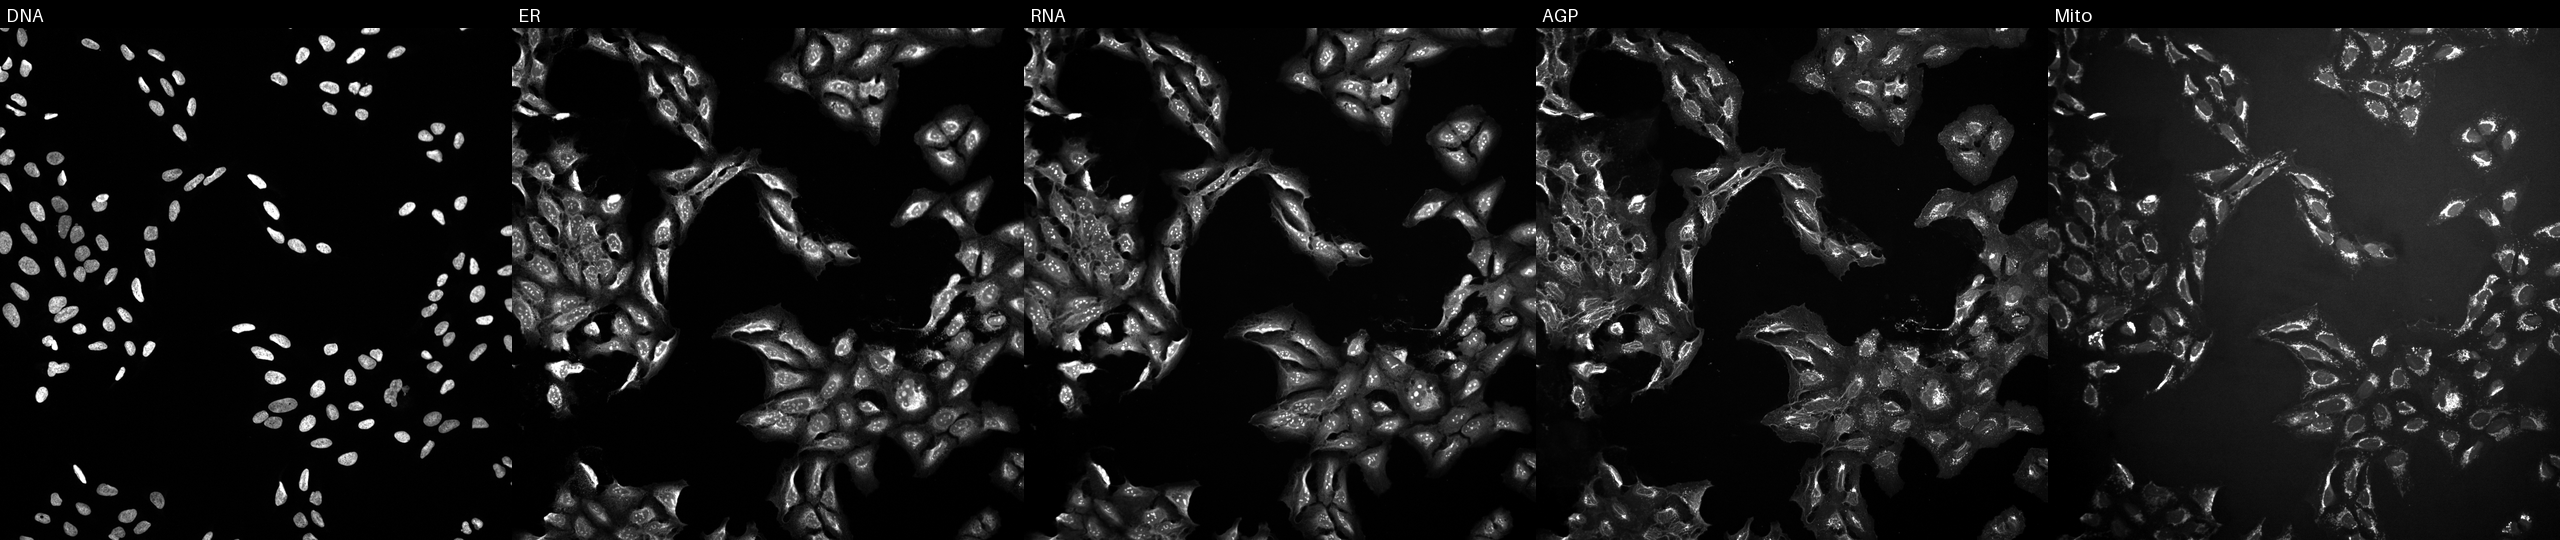
This image strip shows the five Cell Painting channels for a single field of U2OS cells exposed to a small-molecule compound (InChIKey NBHPRWLFLUBAIE-UHFFFAOYSA-N). The five panels, left to right, show DNA, ER, RNA, AGP, and Mito. Source 10, plate Dest210803-153958, well I11.